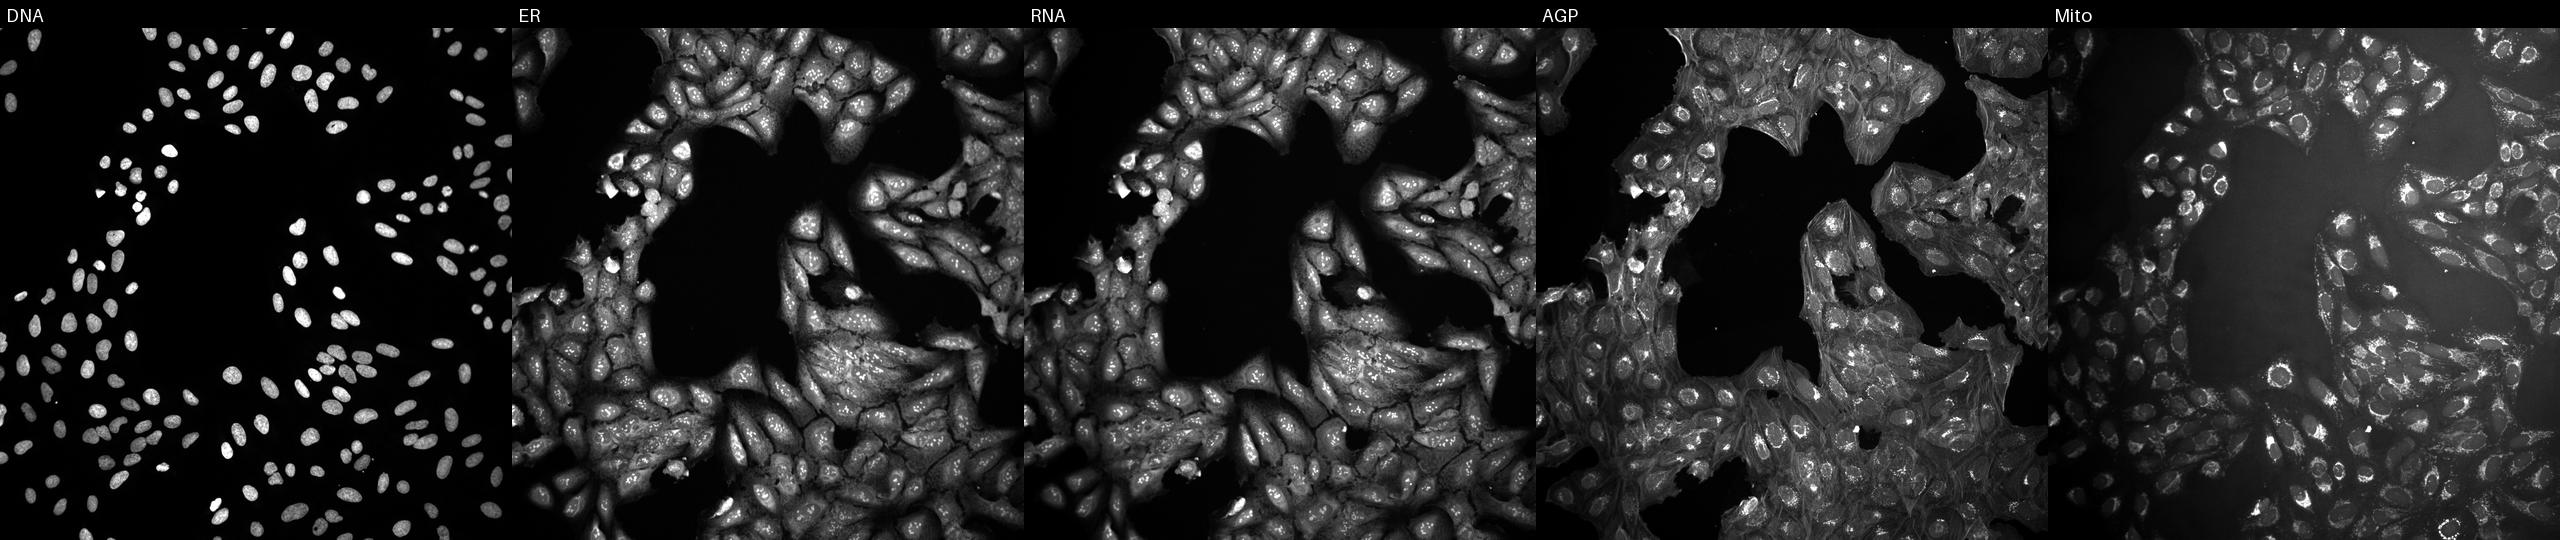
Channels (left→right): Hoechst 33342, concanavalin A, SYTO 14, phalloidin and WGA, MitoTracker. U2OS osteosarcoma cells in an empty control well (no perturbation). Cell Painting assay, JUMP-CP dataset. Source 10, plate Dest210531-152149, well G21.